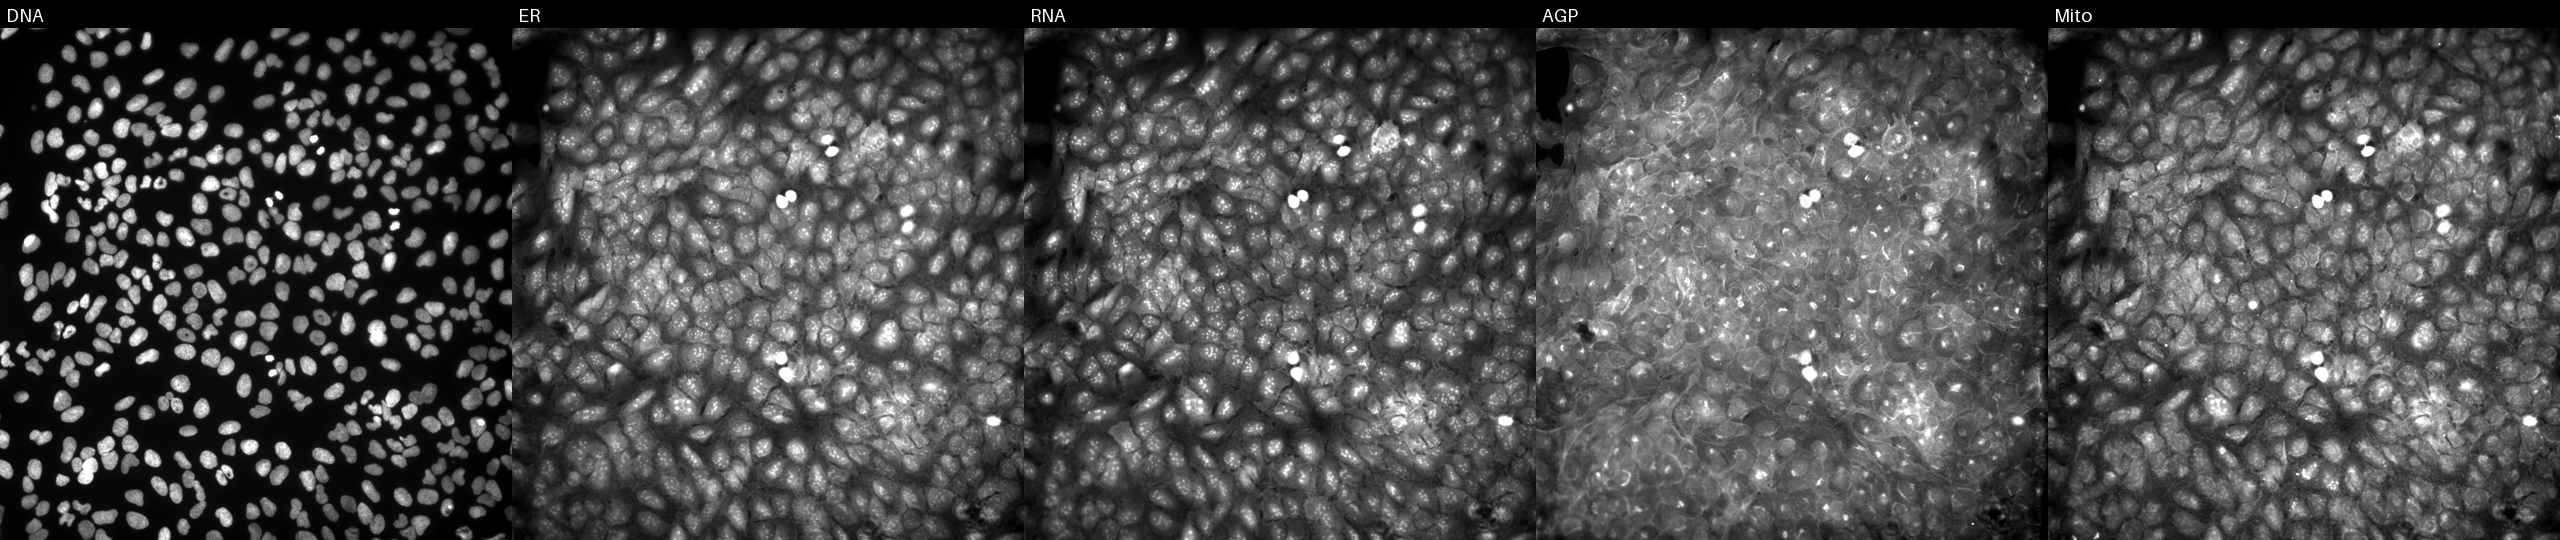
High-content fluorescence microscopy (Cell Painting). Cell line: U2OS. Perturbation: exposed to a small-molecule compound (InChIKey IIBLTCQPIQYFIA-UHFFFAOYSA-N). The five panels, left to right, show DNA (nuclei); ER (endoplasmic reticulum); RNA (nucleoli and cytoplasmic RNA); AGP (actin cytoskeleton, Golgi, and plasma membrane); Mito (mitochondria). Source 9, plate GR00003381, well AF12.